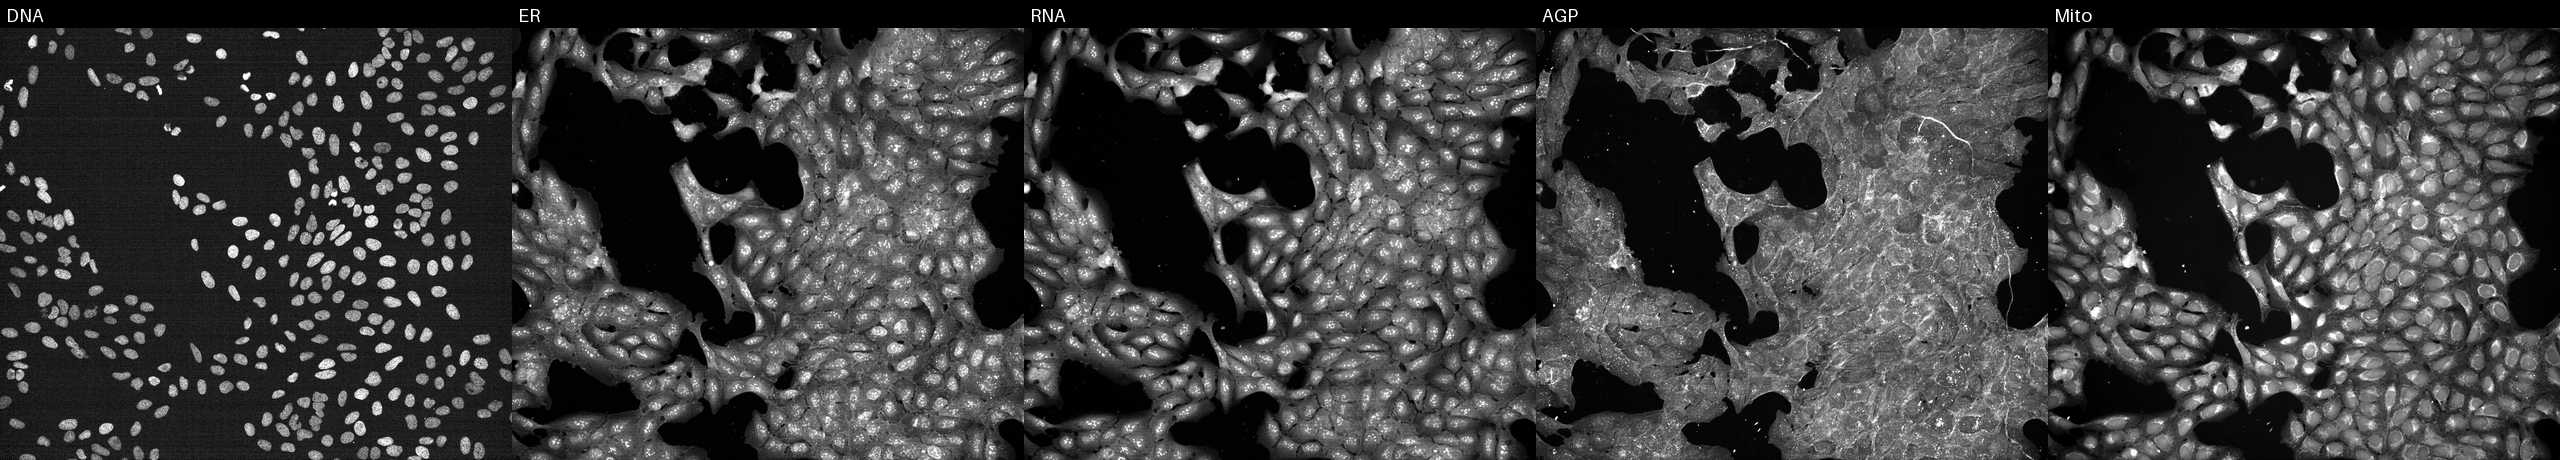
JUMP Cell Painting — TARGET2 plate. U2OS cells treated with DMSO vehicle only (negative control) (JUMP id JCP2022_033924). The five panels, left to right, show Hoechst 33342, concanavalin A, SYTO 14, phalloidin and WGA, MitoTracker.